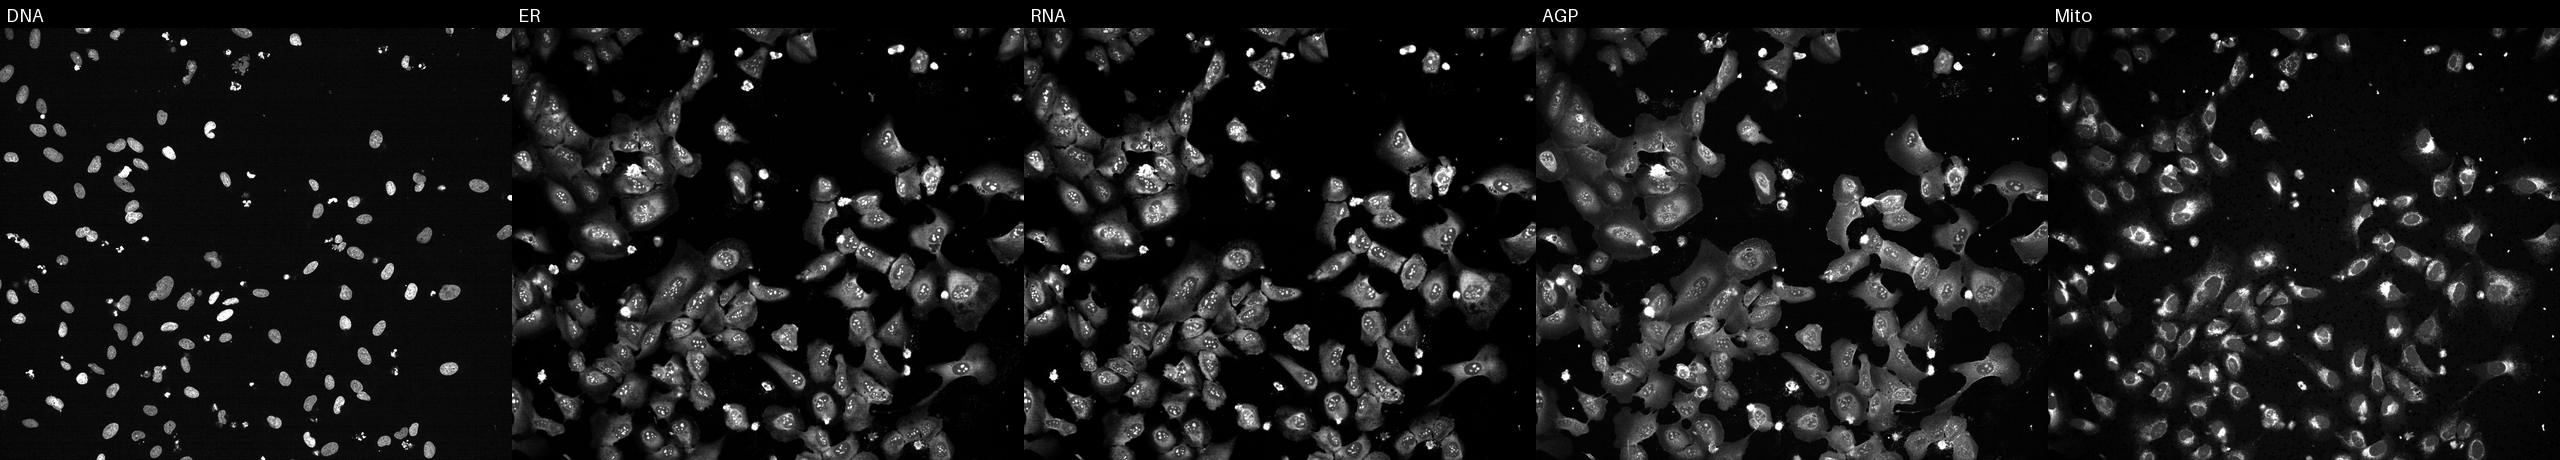
This image strip shows the five Cell Painting channels for a single field of U2OS cells treated with TC-S-7004 (positive-control compound) (JUMP id JCP2022_012818). Channels (left→right): DNA (nuclei); ER (endoplasmic reticulum); RNA (nucleoli and cytoplasmic RNA); AGP (actin cytoskeleton, Golgi, and plasma membrane); Mito (mitochondria). Source 13, plate CP-CC9-R4-04, well D24.